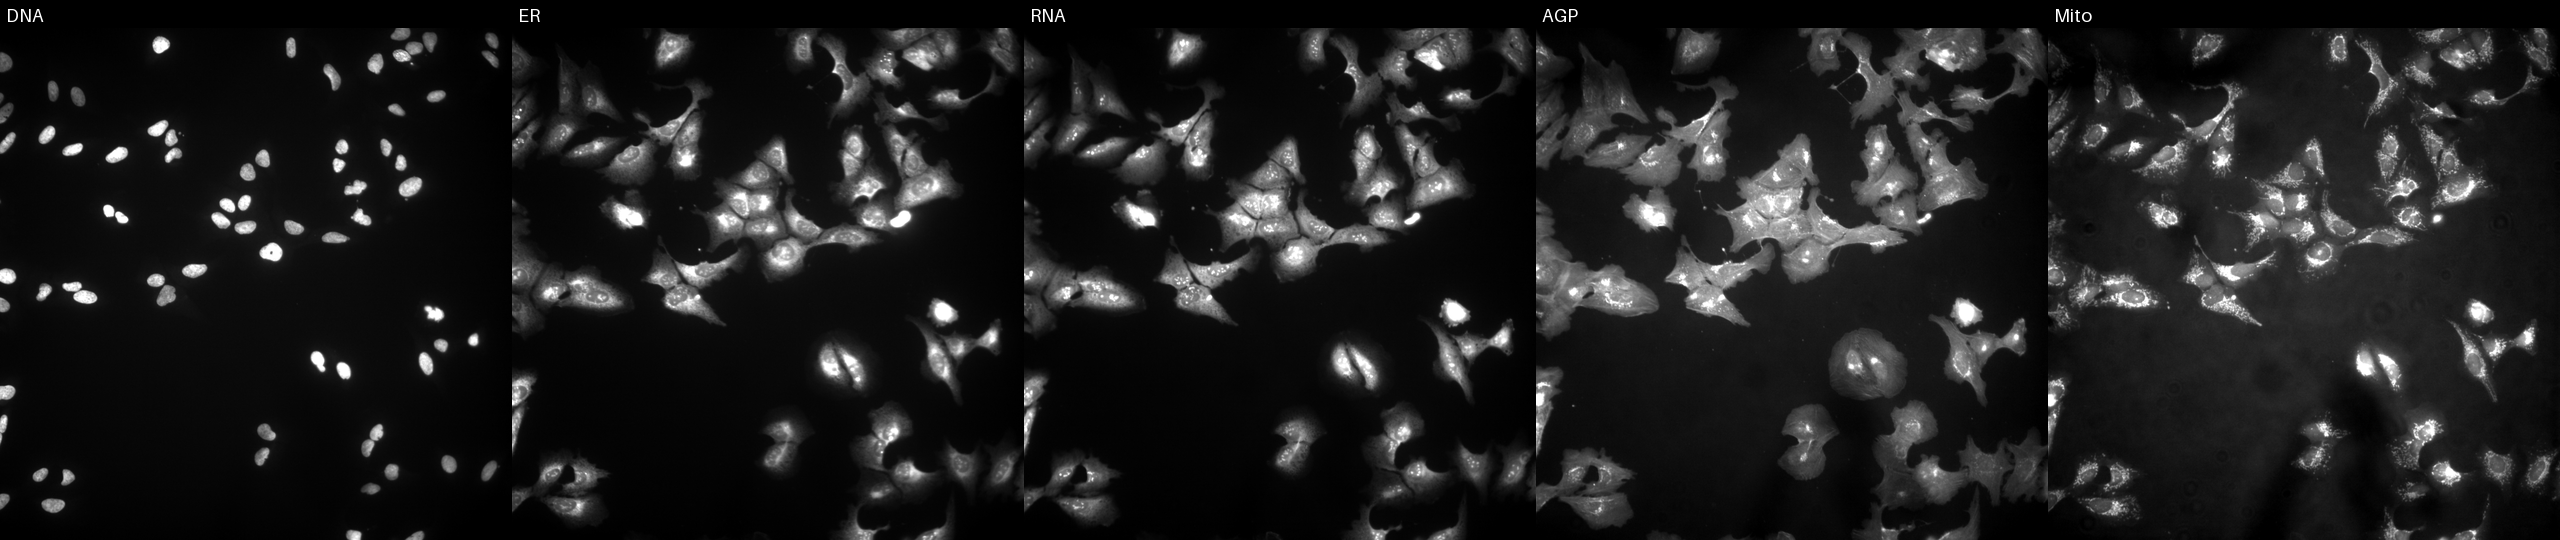
From left to right: DNA, ER, RNA, AGP, and Mito. U2OS osteosarcoma cells overexpressing IGHG1 via ORF transduction. Cell Painting assay, JUMP-CP dataset. Source 4, plate BR00123506, well M21.